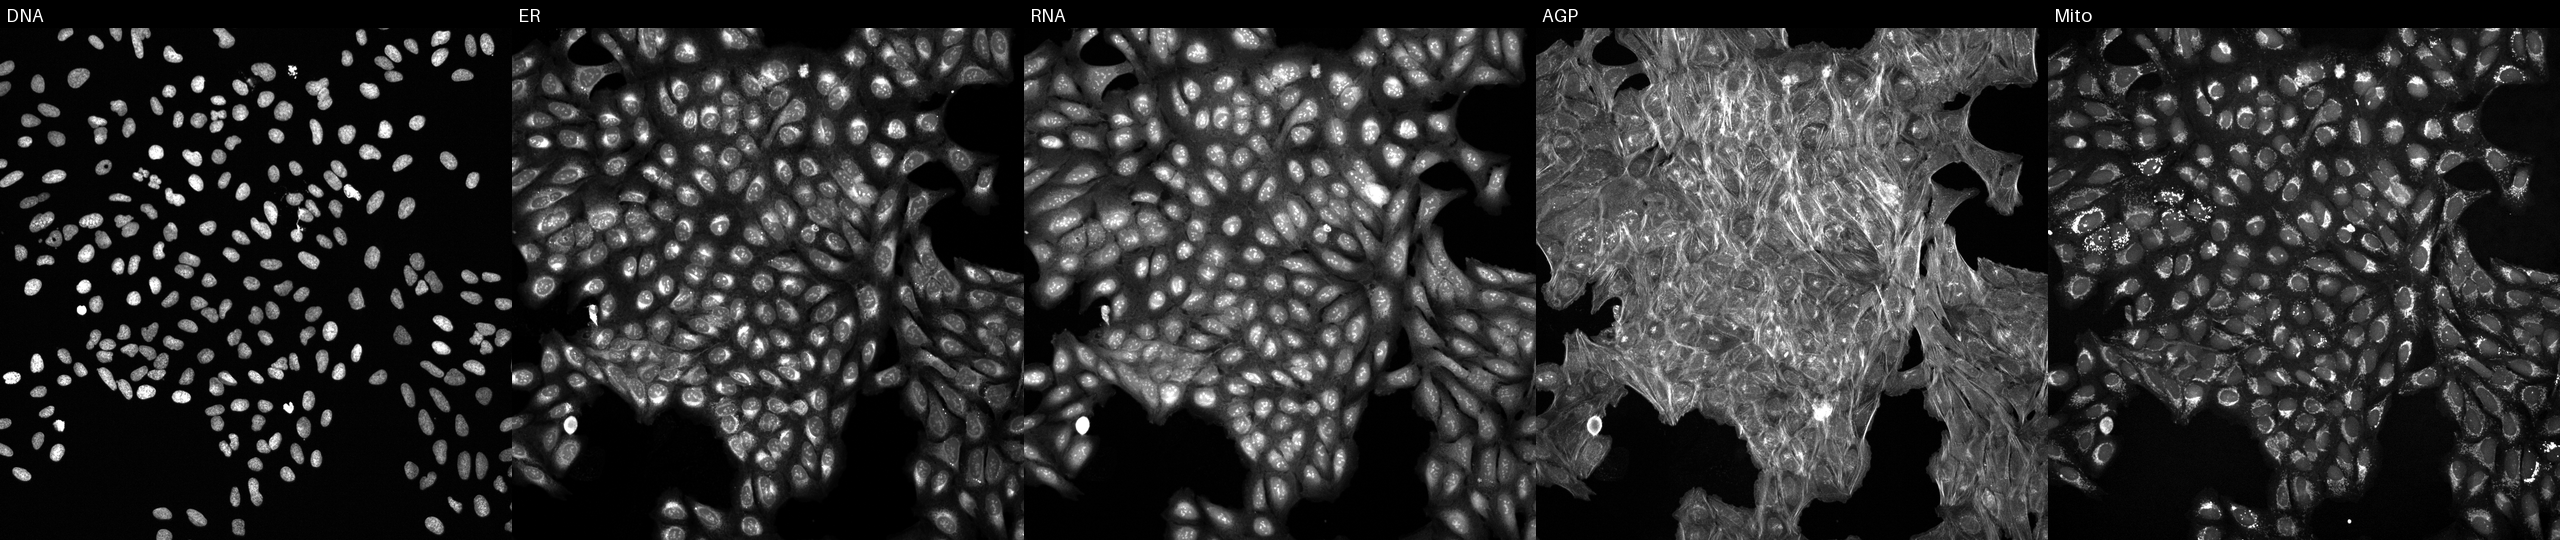
This image strip shows the five Cell Painting channels for a single field of U2OS cells perturbed with a small-molecule compound (InChIKey KPKAPHZDGURRBA-UHFFFAOYSA-N) [SMILES: CCn1nccc1C(C)NC(=O)c1cc(-c2cccc(OC)c2)nc2c1c(C)nn2C]. Panels show, left to right, Hoechst 33342, concanavalin A, SYTO 14, phalloidin and WGA, MitoTracker.